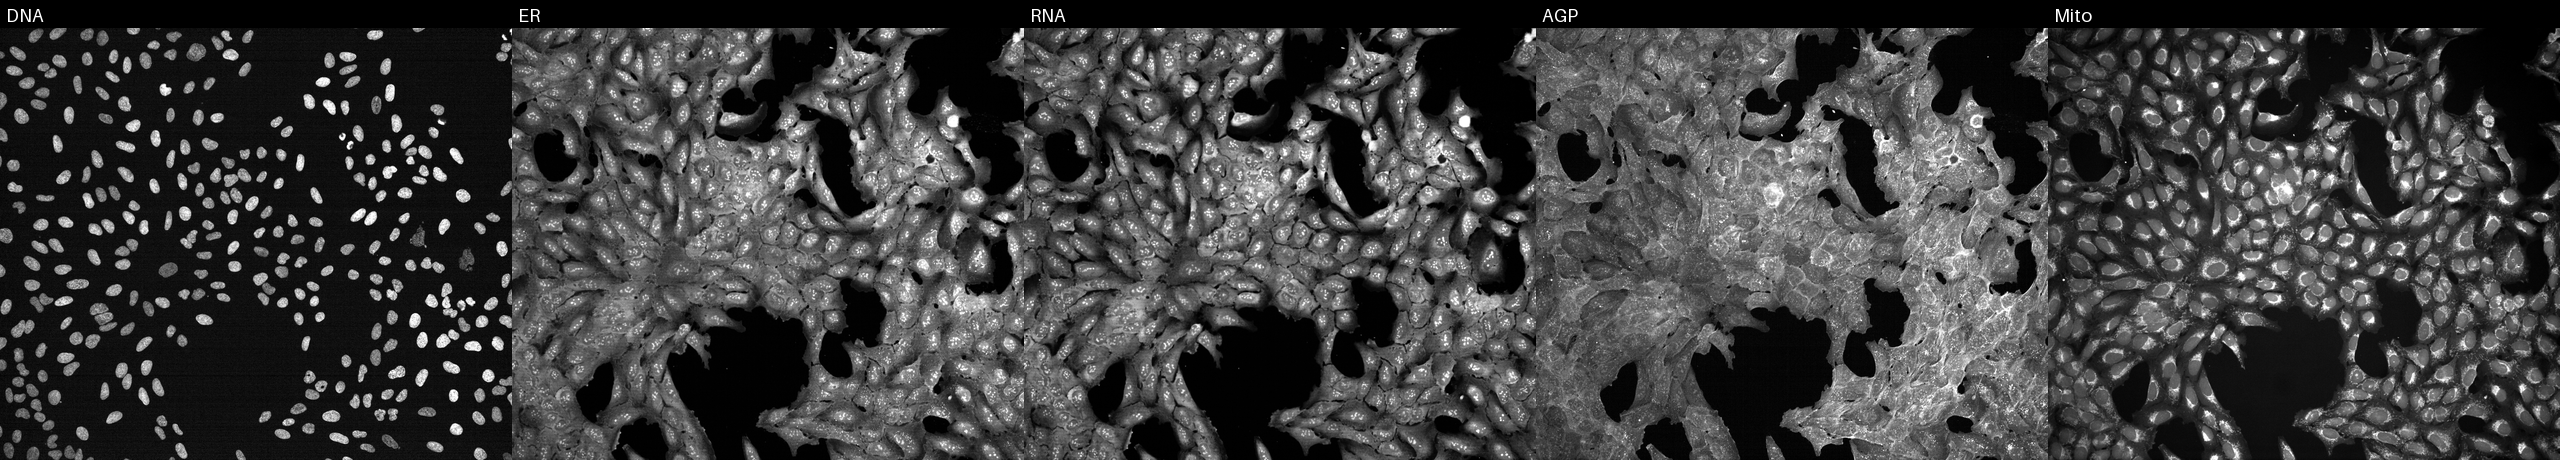
High-content fluorescence microscopy (Cell Painting). Cell line: U2OS. Perturbation: exposed to a small-molecule compound (JUMP id JCP2022_024601). From left to right: Hoechst 33342, concanavalin A, SYTO 14, phalloidin and WGA, MitoTracker. Source 7, plate CP3-SC1-25, well C07.